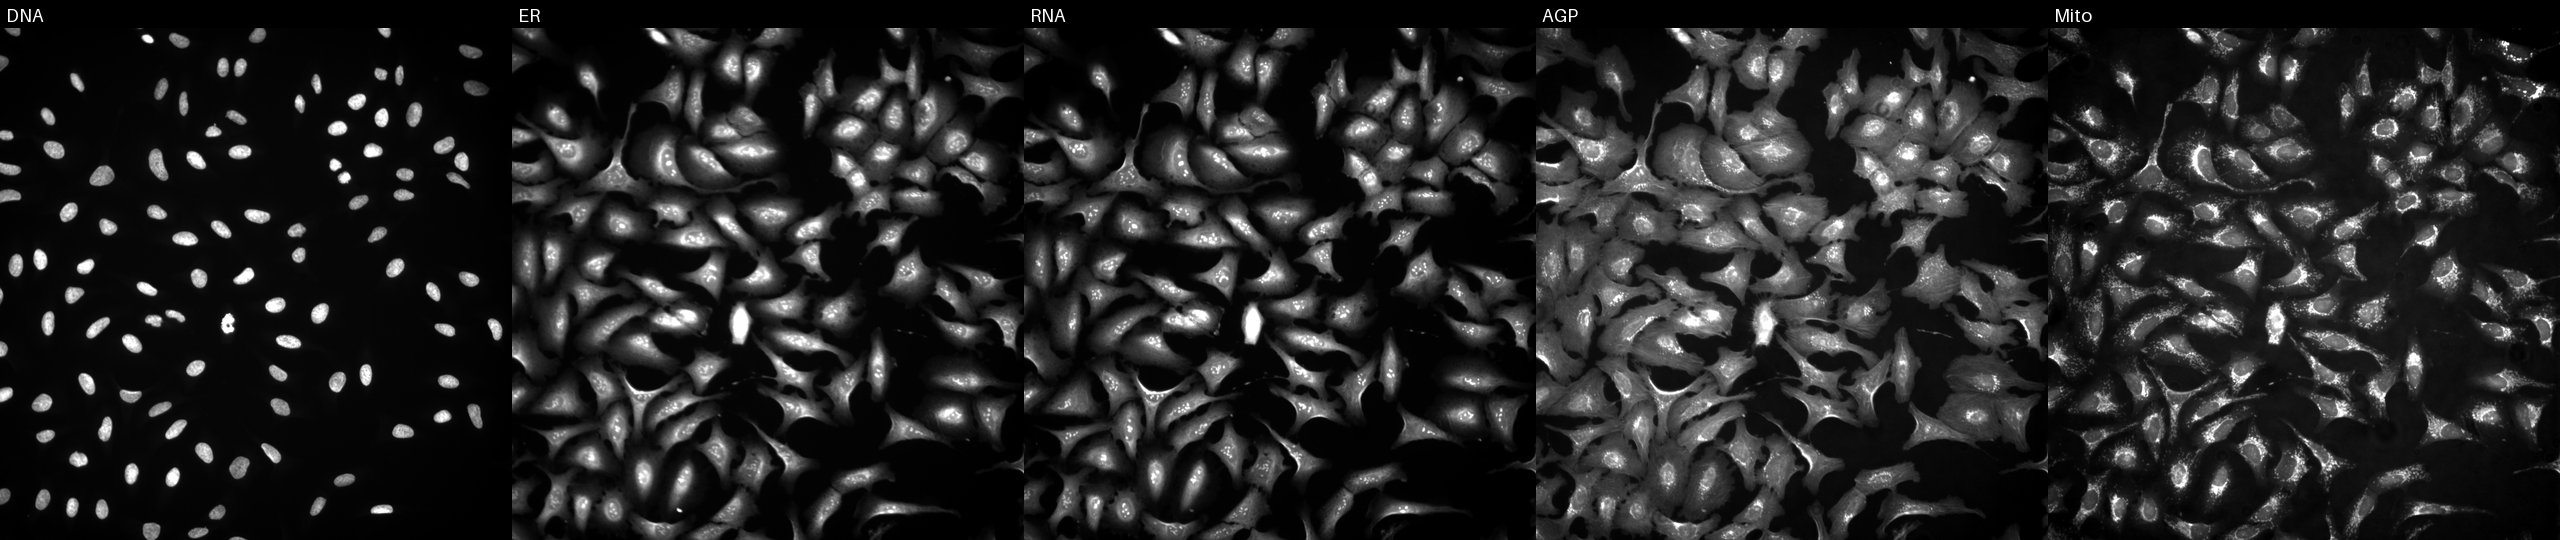
U2OS cells, Cell Painting assay, transduced with an ORF construct for BSCL2. The five panels, left to right, show DNA (nuclei); ER (endoplasmic reticulum); RNA (nucleoli and cytoplasmic RNA); AGP (actin cytoskeleton, Golgi, and plasma membrane); Mito (mitochondria). Each panel is percentile-stretched 16-bit fluorescence. Source 4, plate BR00124787, well G03.